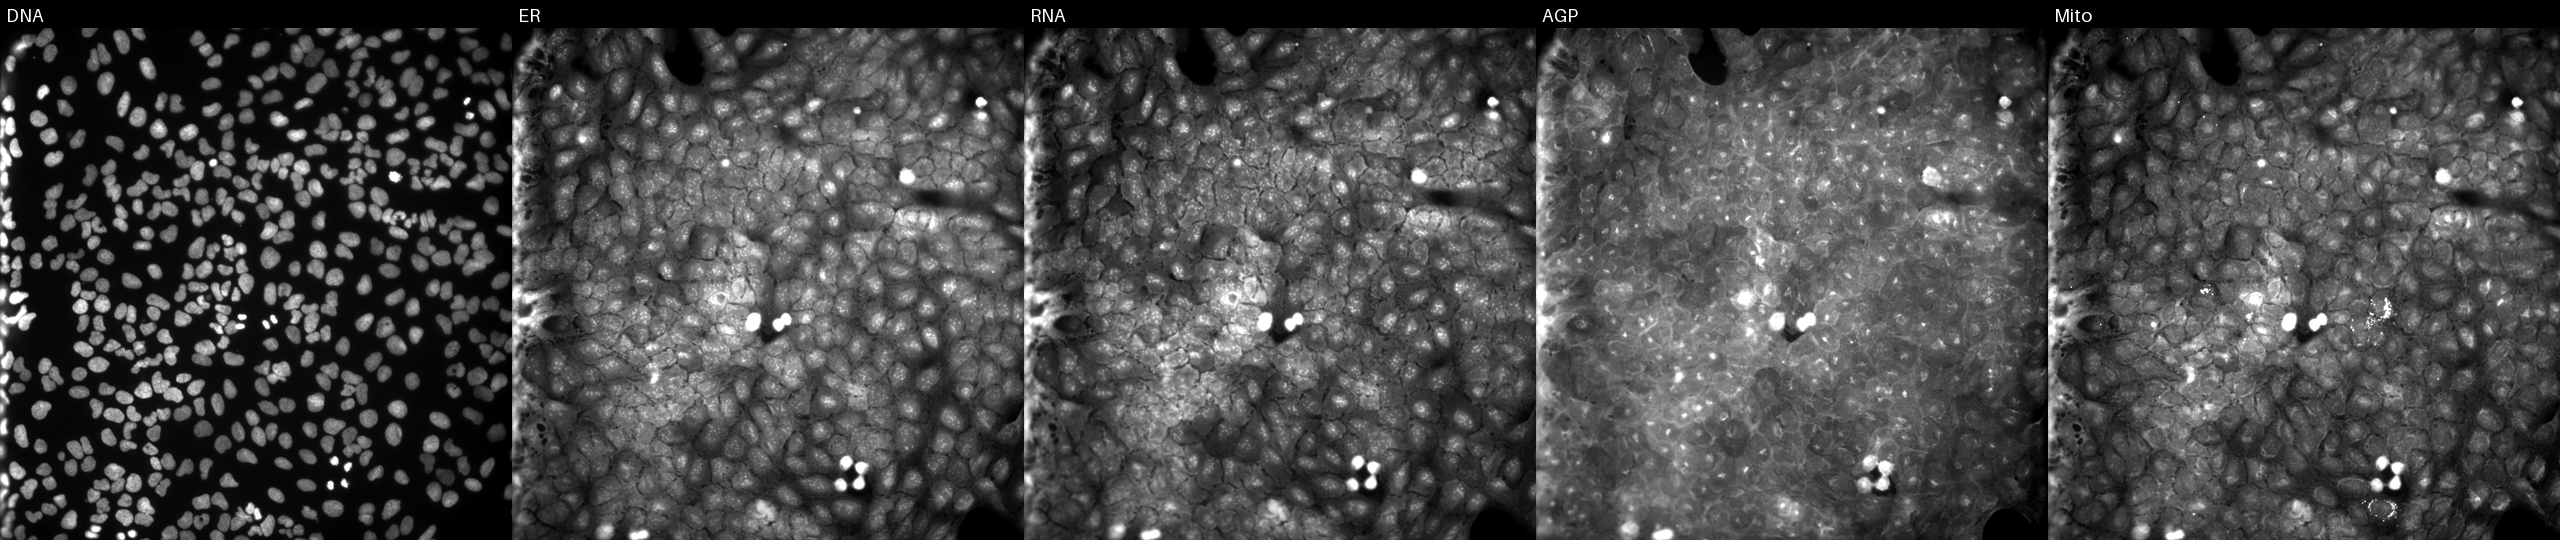
High-content fluorescence microscopy (Cell Painting). Cell line: U2OS. Perturbation: exposed to a small-molecule compound (InChIKey WOXPAAWCABONMY-UHFFFAOYSA-N) [SMILES: CC(=O)Nc1ccc(S(=O)(=O)N2C(=O)c3cccc4cccc2c34)cc1] (JUMP id JCP2022_100202). From left to right: DNA (nuclei); ER (endoplasmic reticulum); RNA (nucleoli and cytoplasmic RNA); AGP (actin cytoskeleton, Golgi, and plasma membrane); Mito (mitochondria).